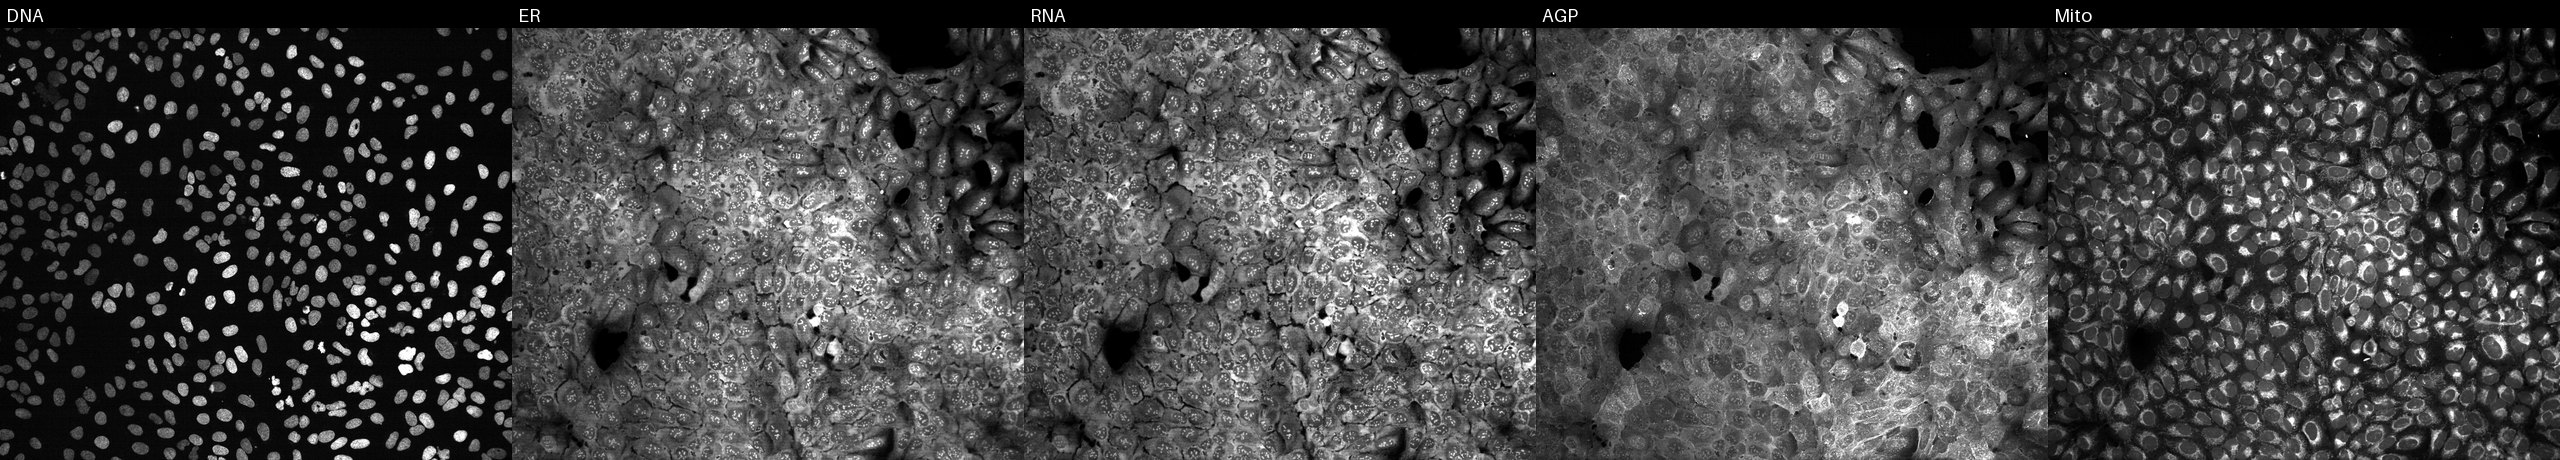
Five-channel Cell Painting image of U2OS cells following CRISPR knockout of COX10. From left to right: DNA (nuclei); ER (endoplasmic reticulum); RNA (nucleoli and cytoplasmic RNA); AGP (actin cytoskeleton, Golgi, and plasma membrane); Mito (mitochondria).